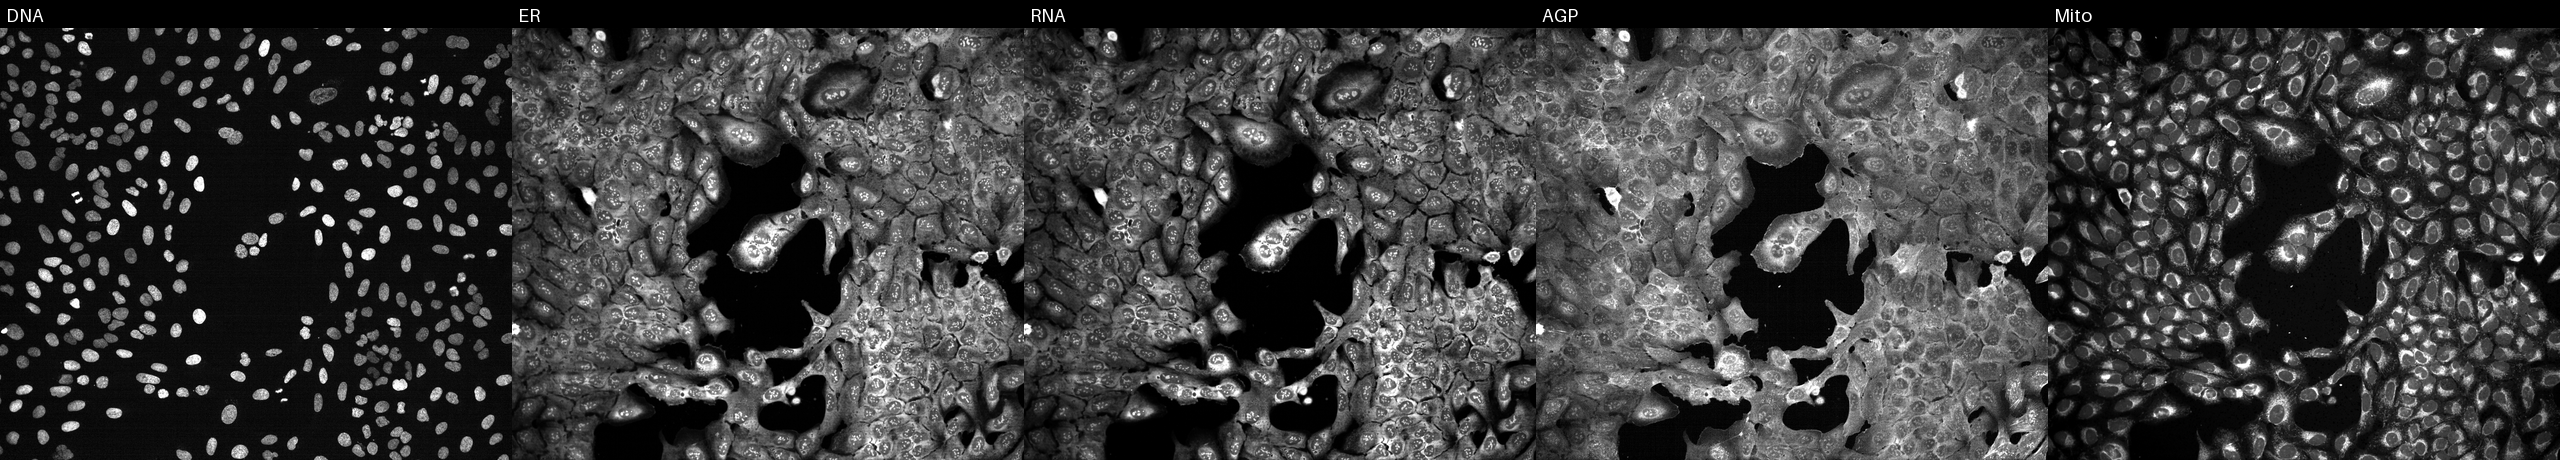
This image strip shows the five Cell Painting channels for a single field of U2OS cells with SLC25A19 knocked out by CRISPR. Channels (left→right): Hoechst 33342, concanavalin A, SYTO 14, phalloidin and WGA, MitoTracker. Source 13, plate CP-CC9-R3-02, well E17.